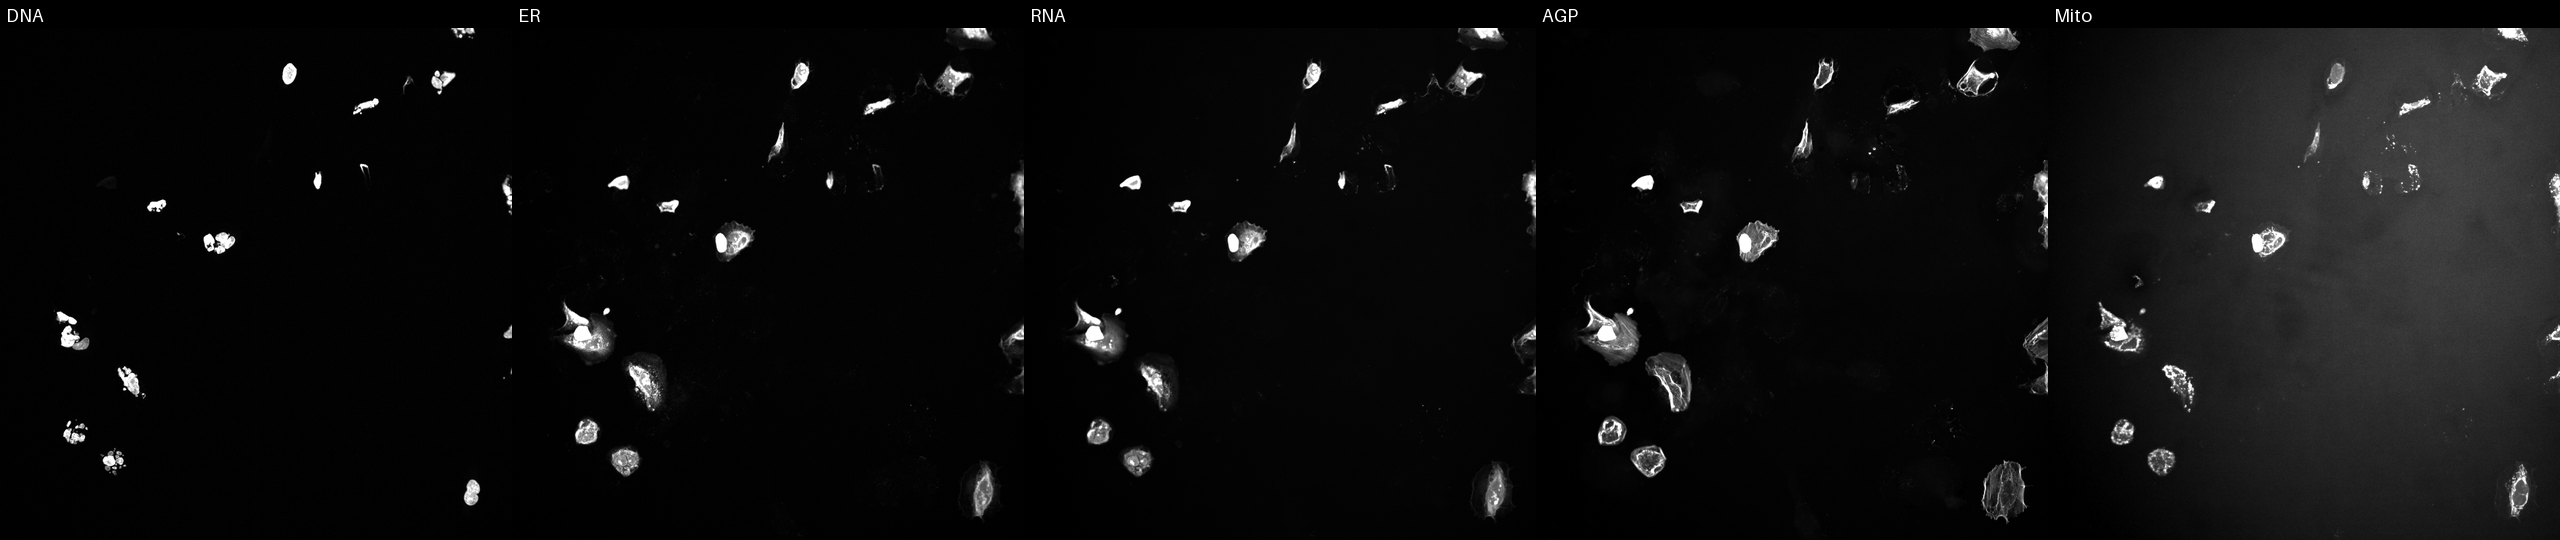
Five-channel Cell Painting image of U2OS cells exposed to a small-molecule compound (JUMP id JCP2022_019314). Channels (left→right): Hoechst 33342, concanavalin A, SYTO 14, phalloidin and WGA, MitoTracker. Source 10, plate Dest210726-160150, well K22.